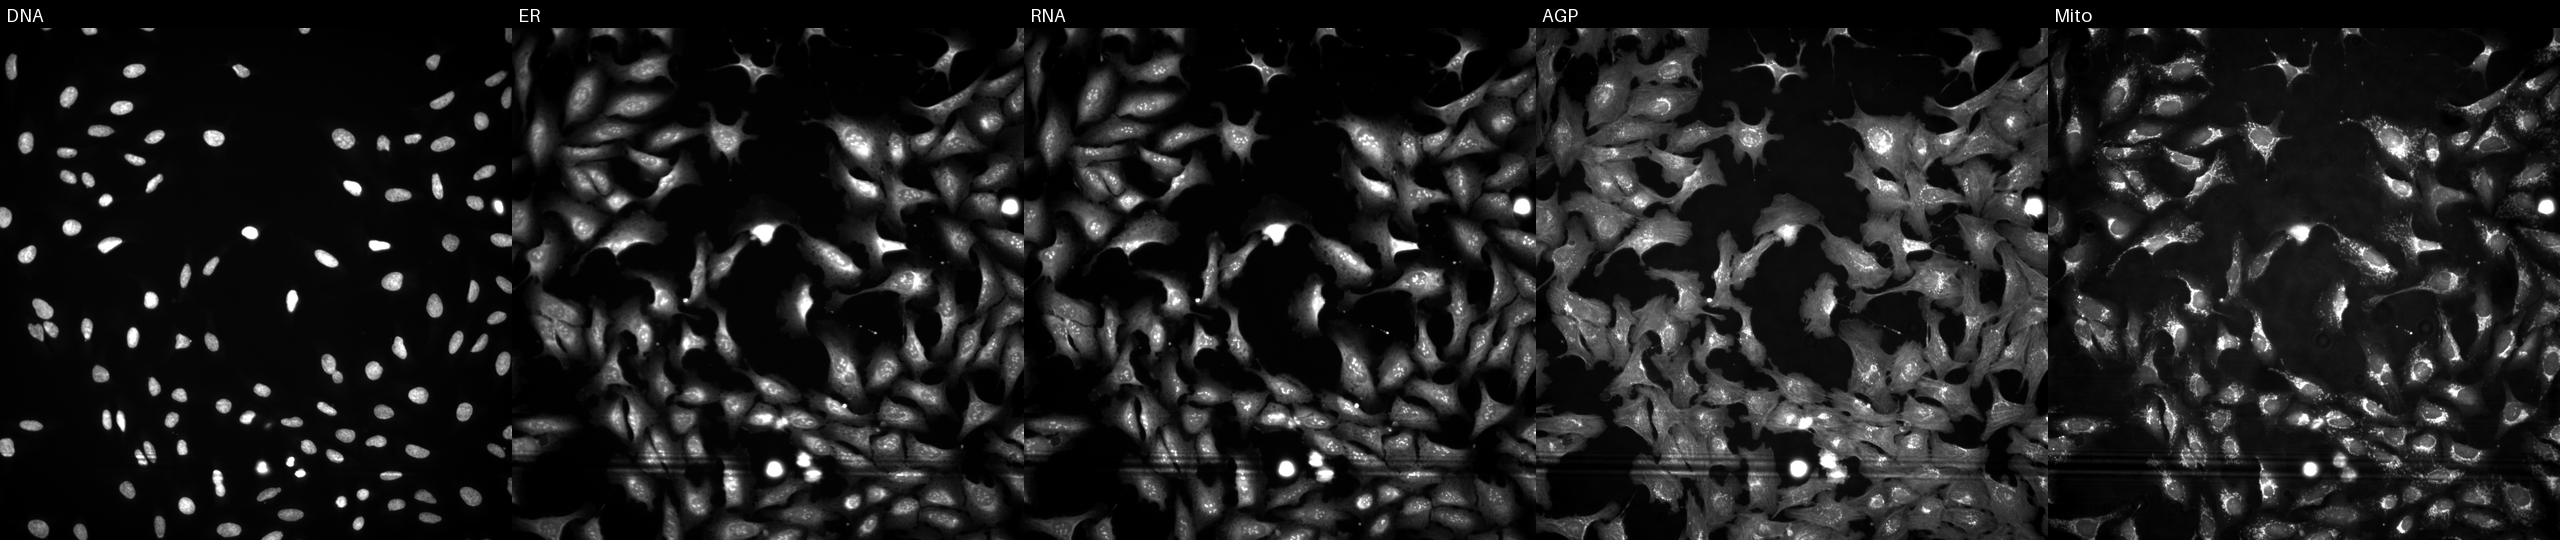
High-content fluorescence microscopy (Cell Painting). Cell line: U2OS. Perturbation: transduced with an ORF construct for CKMT1B. From left to right: DNA, ER, RNA, AGP, and Mito.